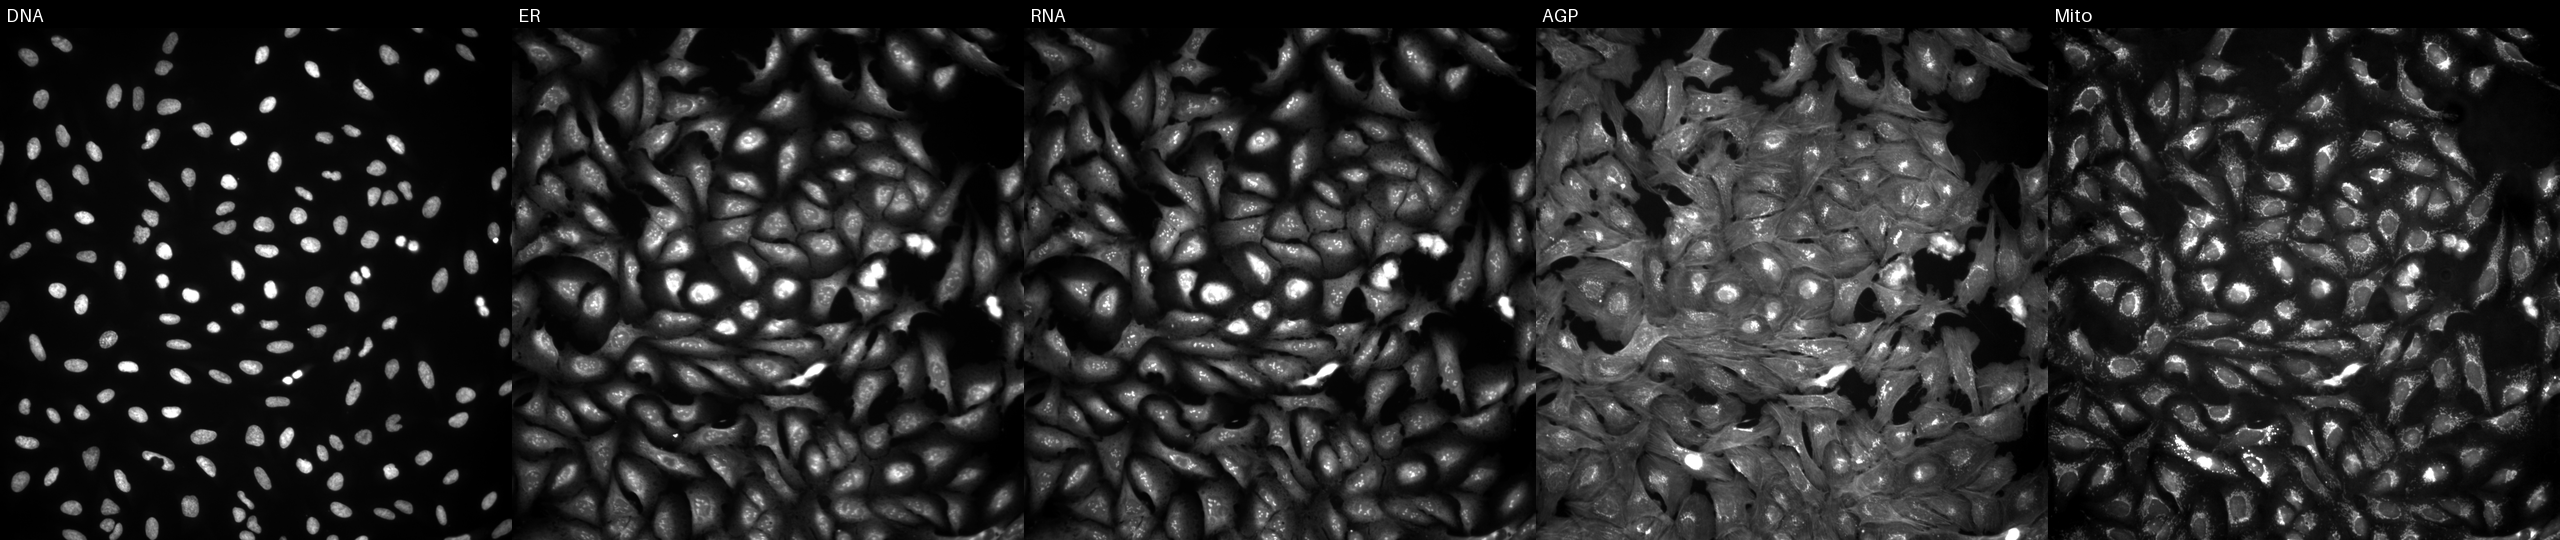
JUMP Cell Painting — ORF plate. U2OS cells overexpressing NRSN1 via ORF transduction (JUMP id JCP2022_904632). Panels show, left to right, Hoechst 33342, concanavalin A, SYTO 14, phalloidin and WGA, MitoTracker.